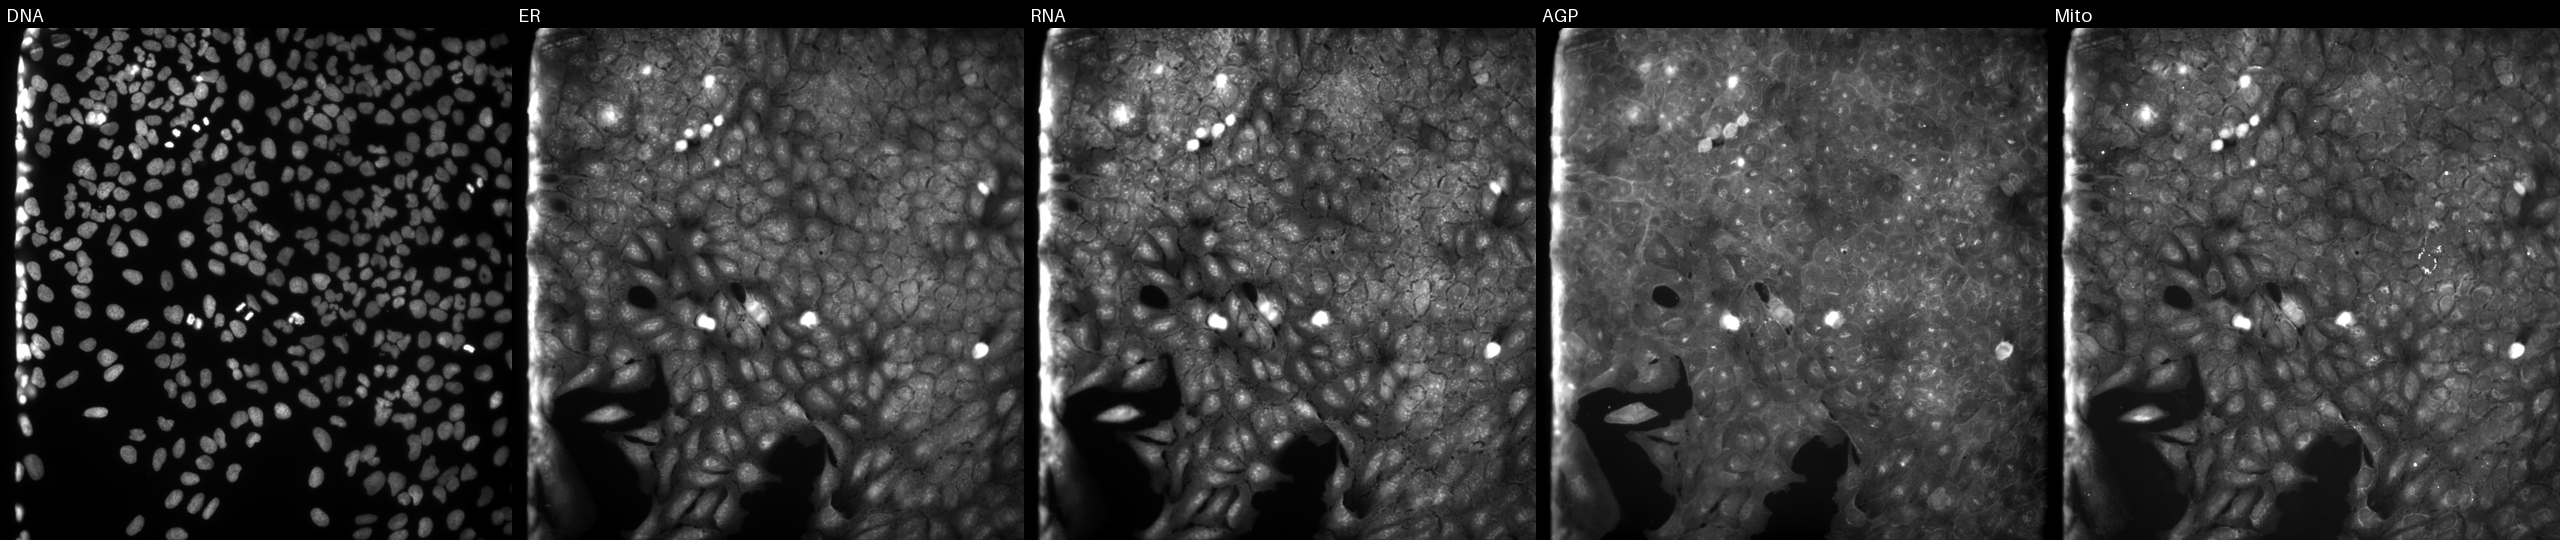
Panels show, left to right, DNA (nuclei); ER (endoplasmic reticulum); RNA (nucleoli and cytoplasmic RNA); AGP (actin cytoskeleton, Golgi, and plasma membrane); Mito (mitochondria). U2OS osteosarcoma cells treated with DMSO vehicle only (negative control). Cell Painting assay, JUMP-CP dataset.